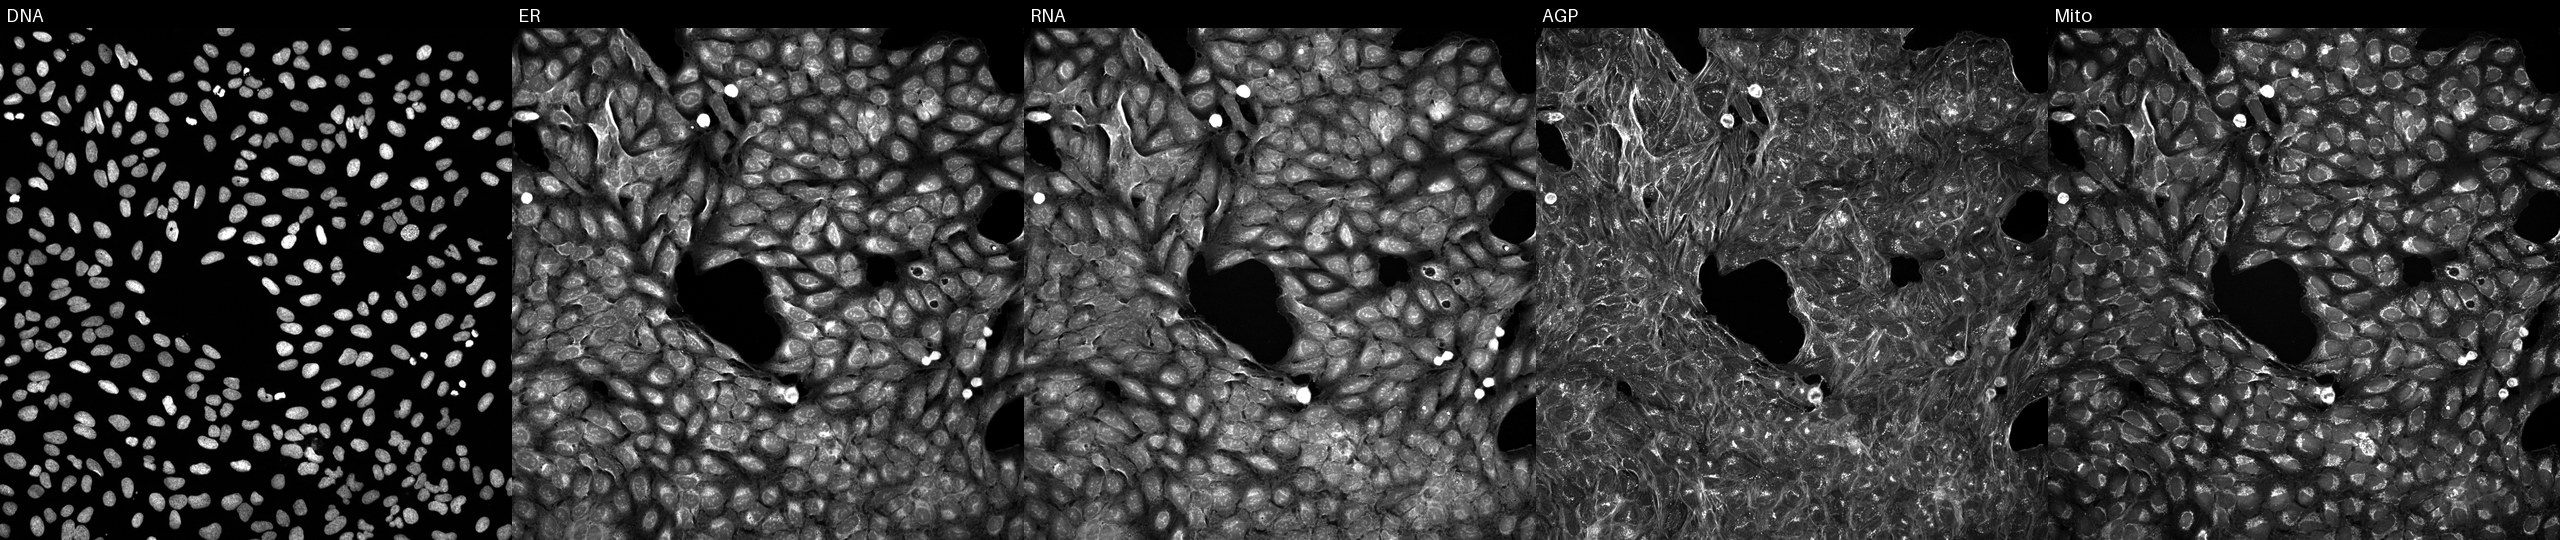
JUMP Cell Painting — TARGET2 plate. U2OS cells treated with a small-molecule compound (JUMP id JCP2022_077671). From left to right: DNA, ER, RNA, AGP, and Mito.